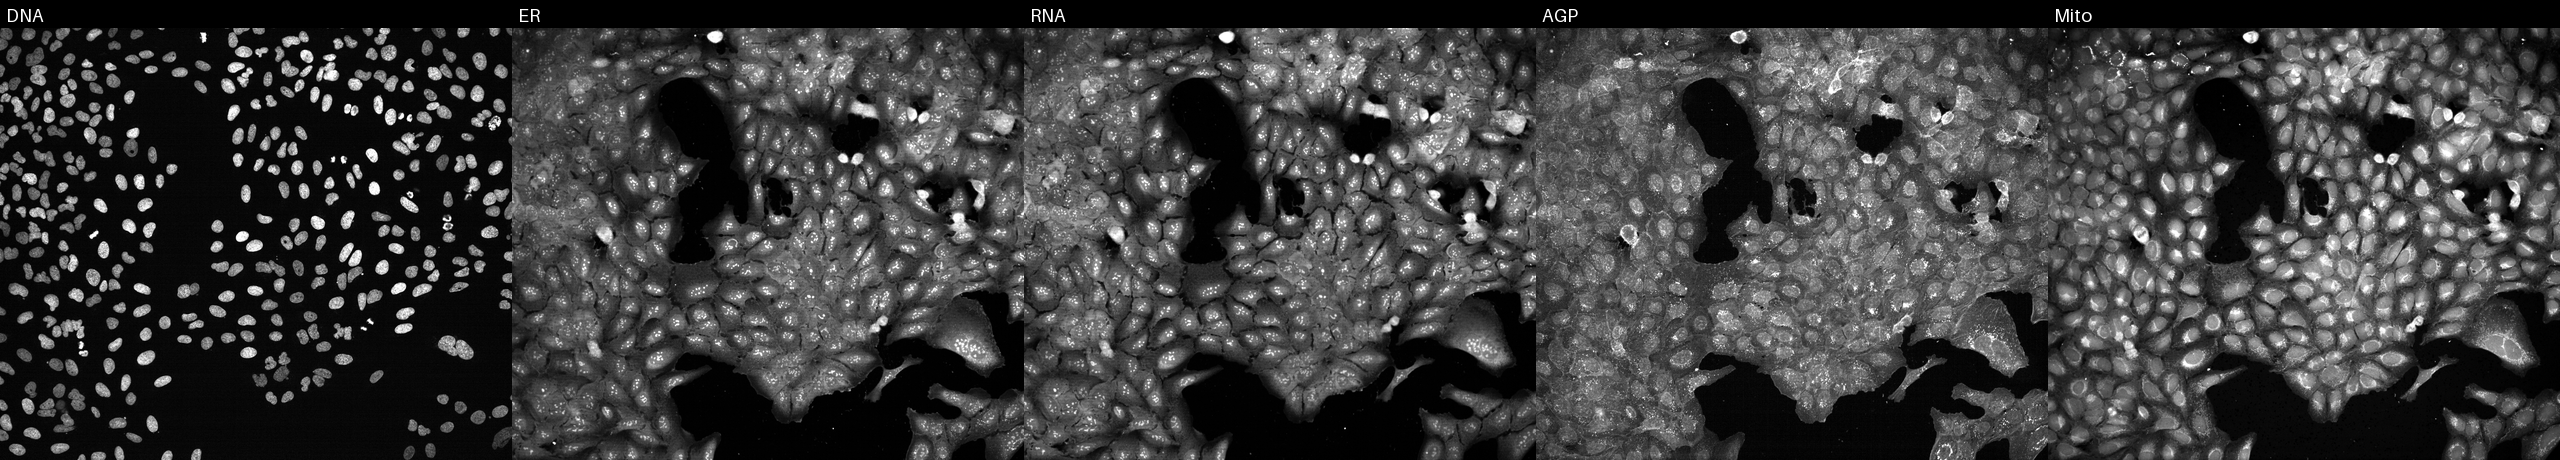
Five-channel Cell Painting image of U2OS cells following CRISPR knockout of ENO2 (JUMP id JCP2022_802111). Channels (left→right): Hoechst 33342, concanavalin A, SYTO 14, phalloidin and WGA, MitoTracker.